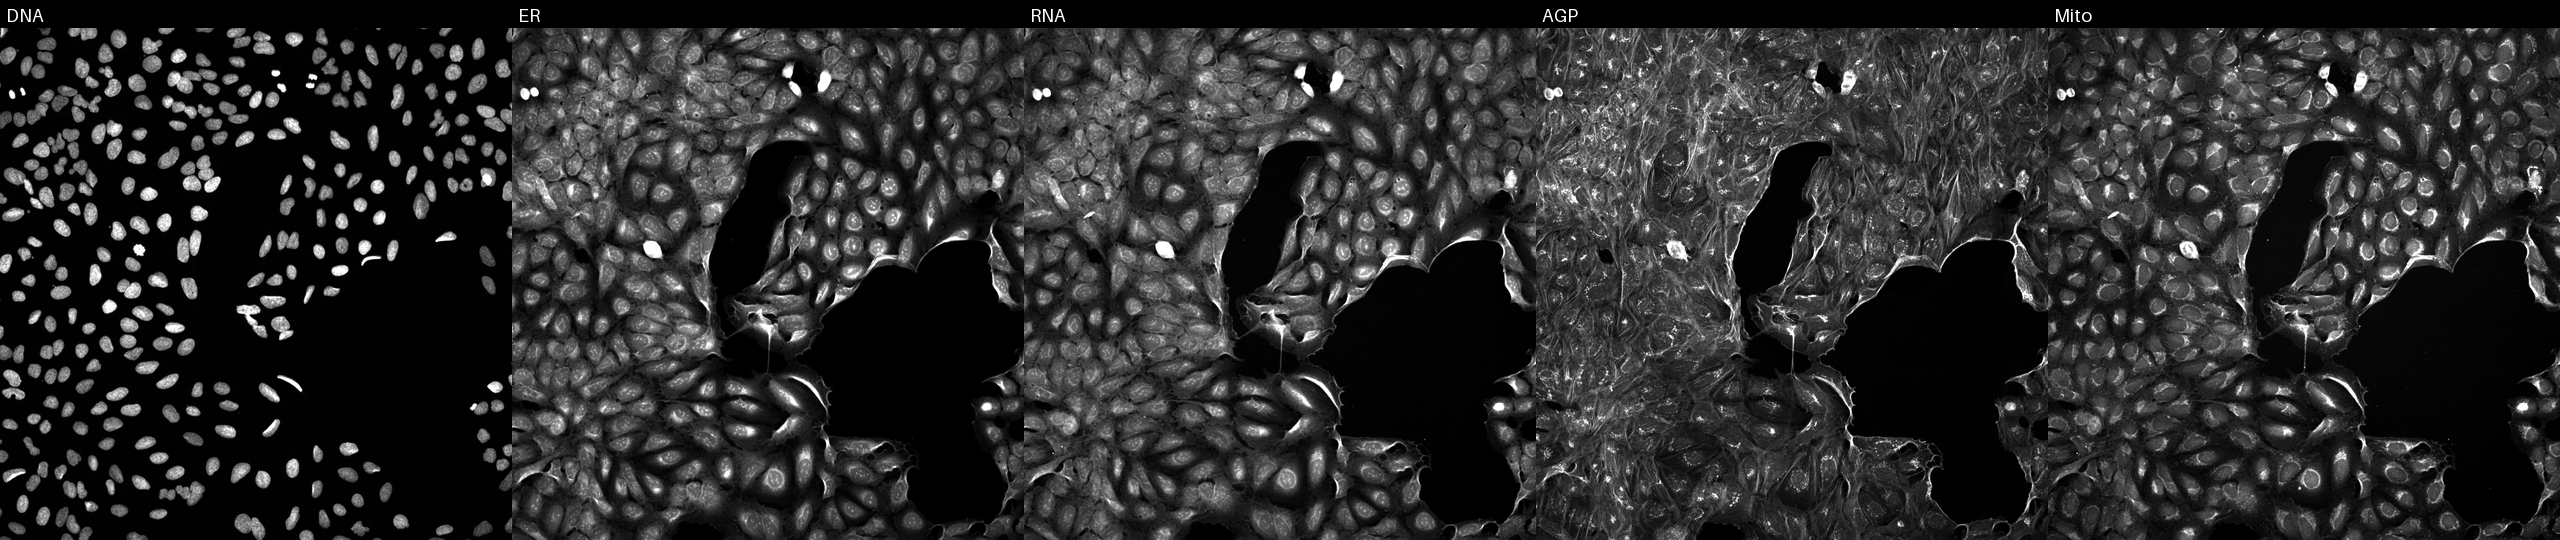
This image strip shows the five Cell Painting channels for a single field of U2OS cells exposed to the positive-control compound quinidine. Channels (left→right): DNA, ER, RNA, AGP, and Mito.